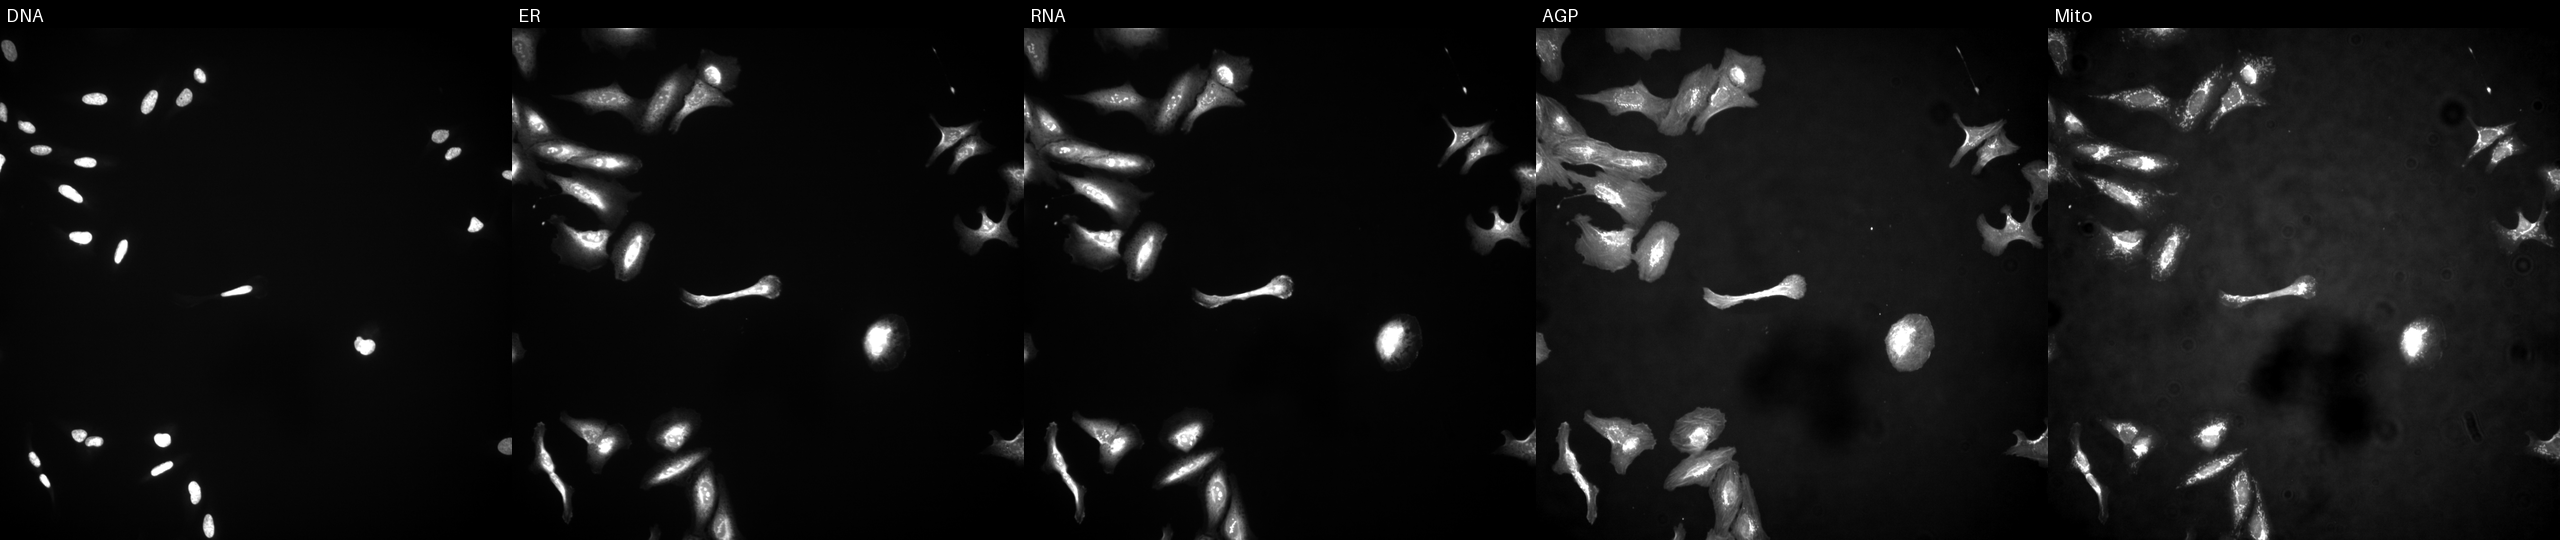
This image strip shows the five Cell Painting channels for a single field of U2OS cells expressing LUCIFERASE (ORF negative control). From left to right: DNA, ER, RNA, AGP, and Mito. Source 4, plate BR00124790, well L08.